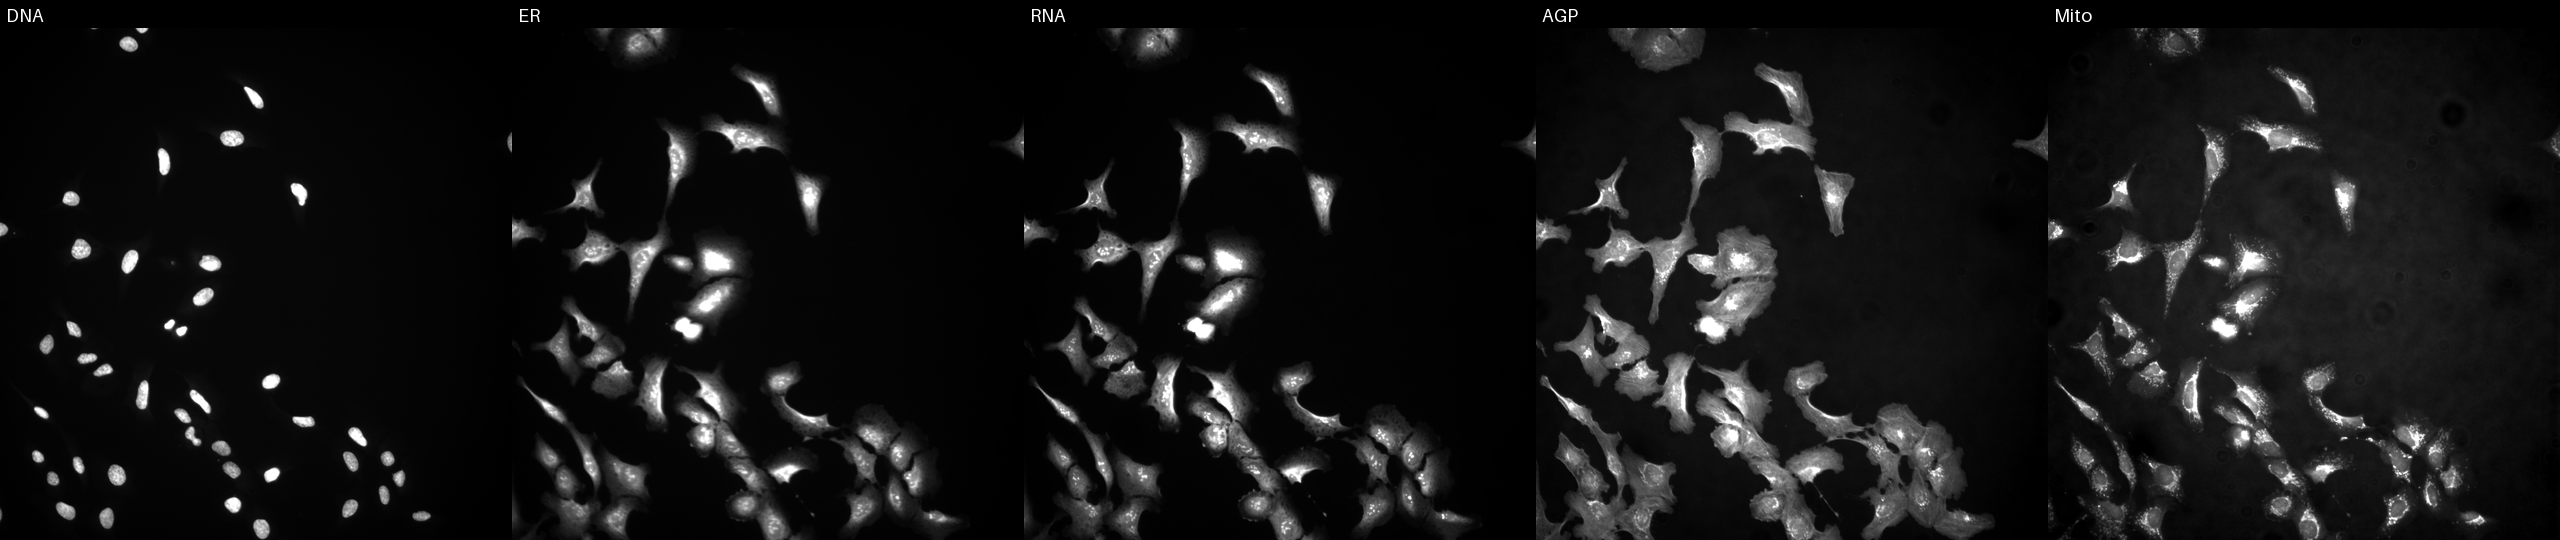
Five-channel Cell Painting image of U2OS cells transduced with ORF construct ccsbBroad304_13788 (gene symbol not annotated) (JUMP id JCP2022_912854). From left to right: DNA, ER, RNA, AGP, and Mito. Source 4, plate BR00124784, well N04.